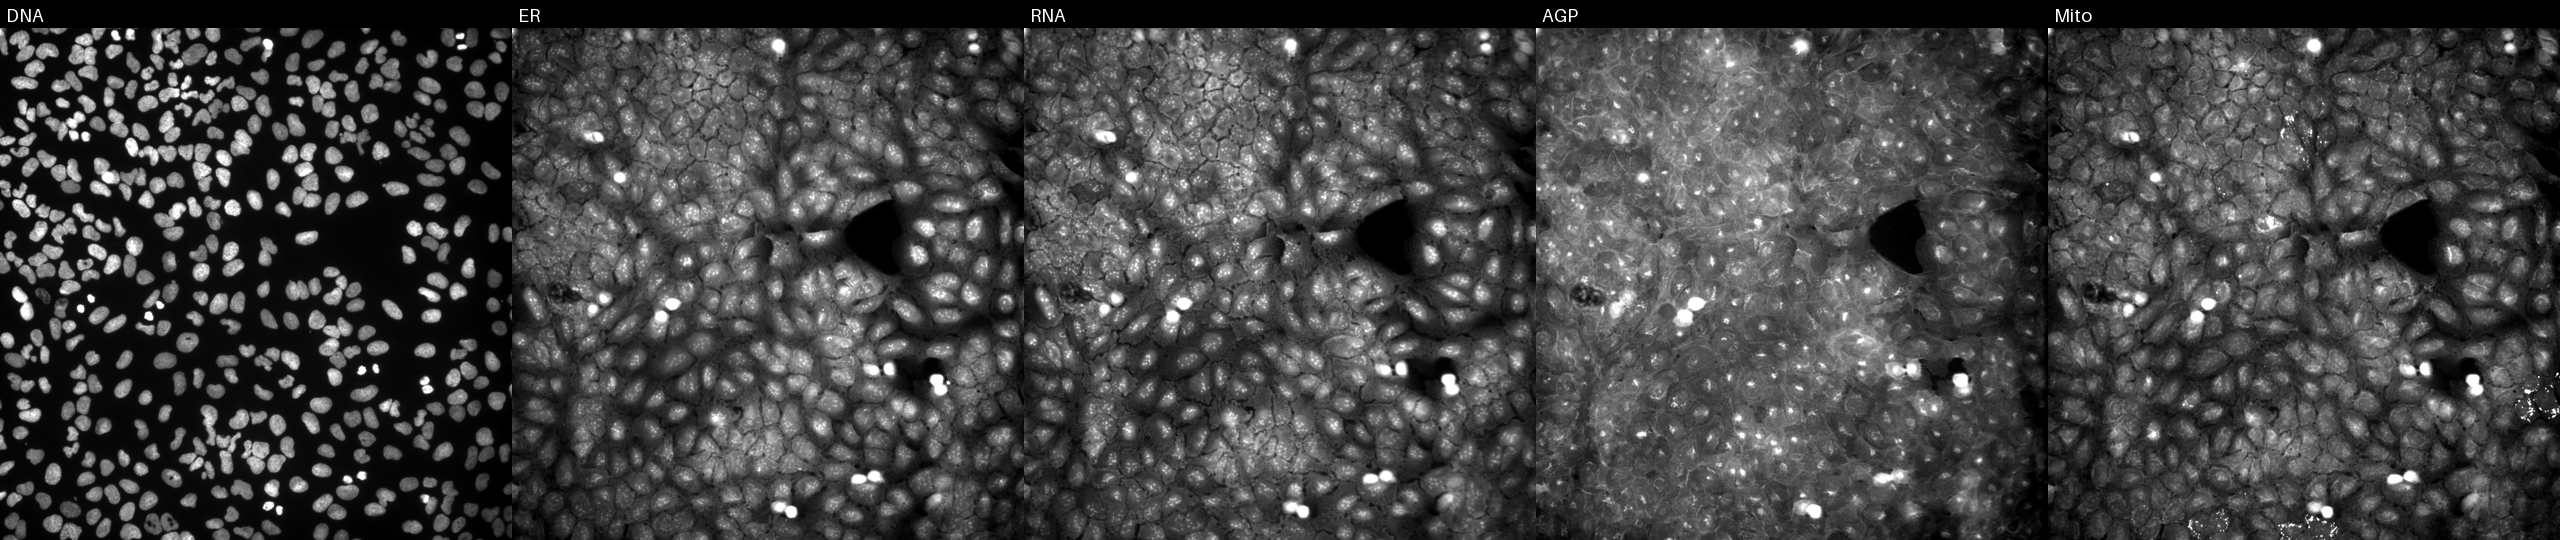
From left to right: Hoechst 33342, concanavalin A, SYTO 14, phalloidin and WGA, MitoTracker. U2OS osteosarcoma cells perturbed with a small-molecule compound (InChIKey FODPRRDWCIFGRK-UHFFFAOYSA-N). Cell Painting assay, JUMP-CP dataset. Source 9, plate GR00003382, well J35.